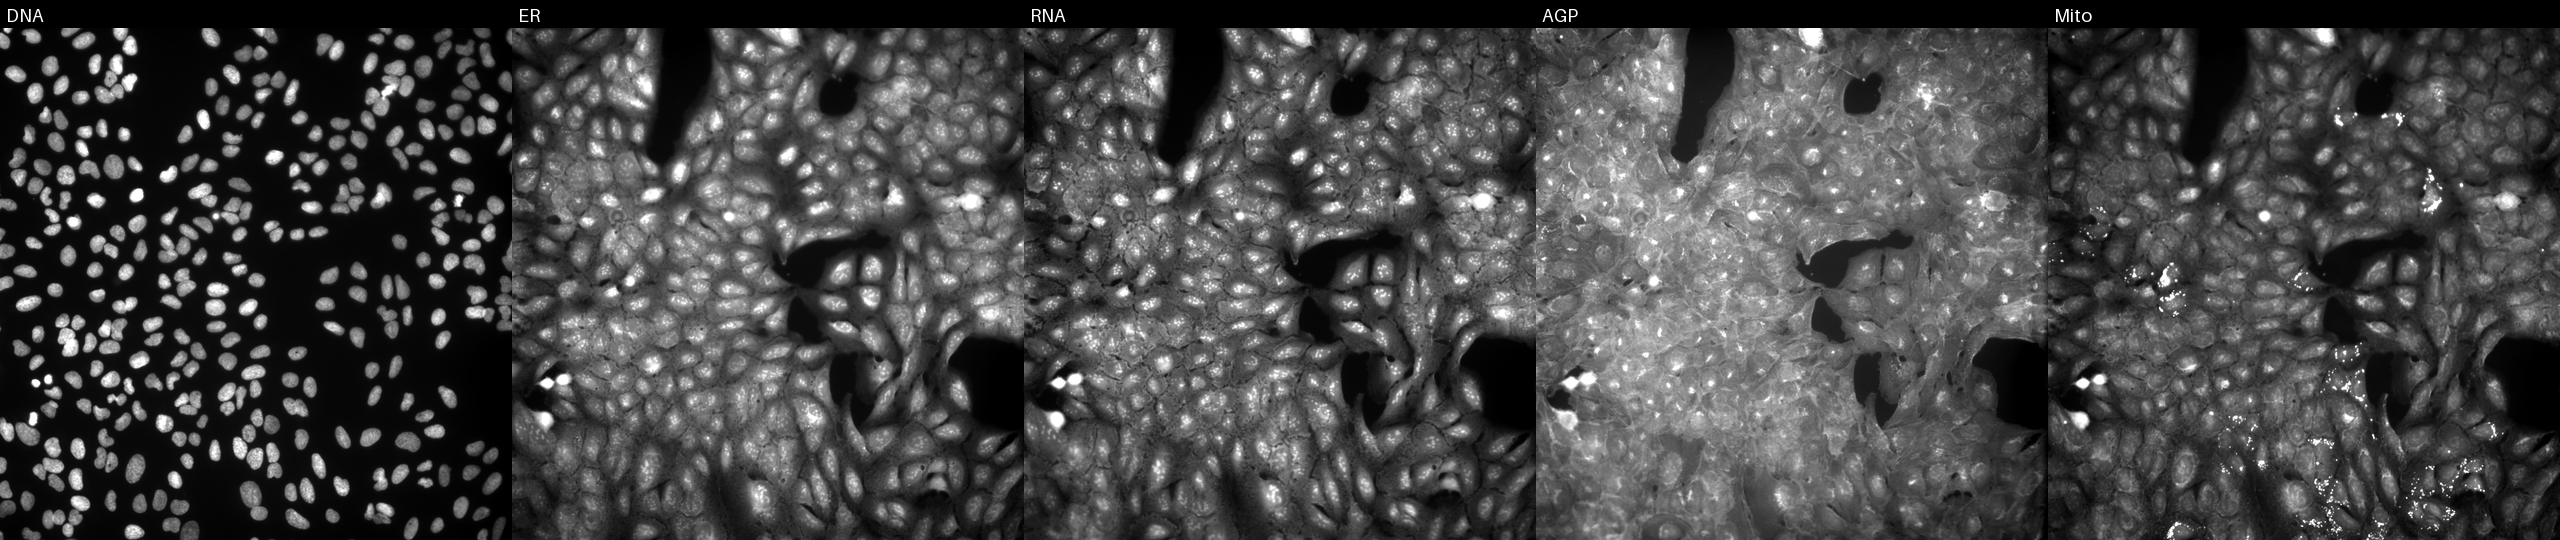
High-content fluorescence microscopy (Cell Painting). Cell line: U2OS. Perturbation: exposed to a small-molecule compound [SMILES: C#CCOc1ccc(C=c2c(=C)[nH]n(-c3ccc(S(N)(=O)=O)cc3)c2=O)cc1OC]. From left to right: DNA (nuclei); ER (endoplasmic reticulum); RNA (nucleoli and cytoplasmic RNA); AGP (actin cytoskeleton, Golgi, and plasma membrane); Mito (mitochondria).